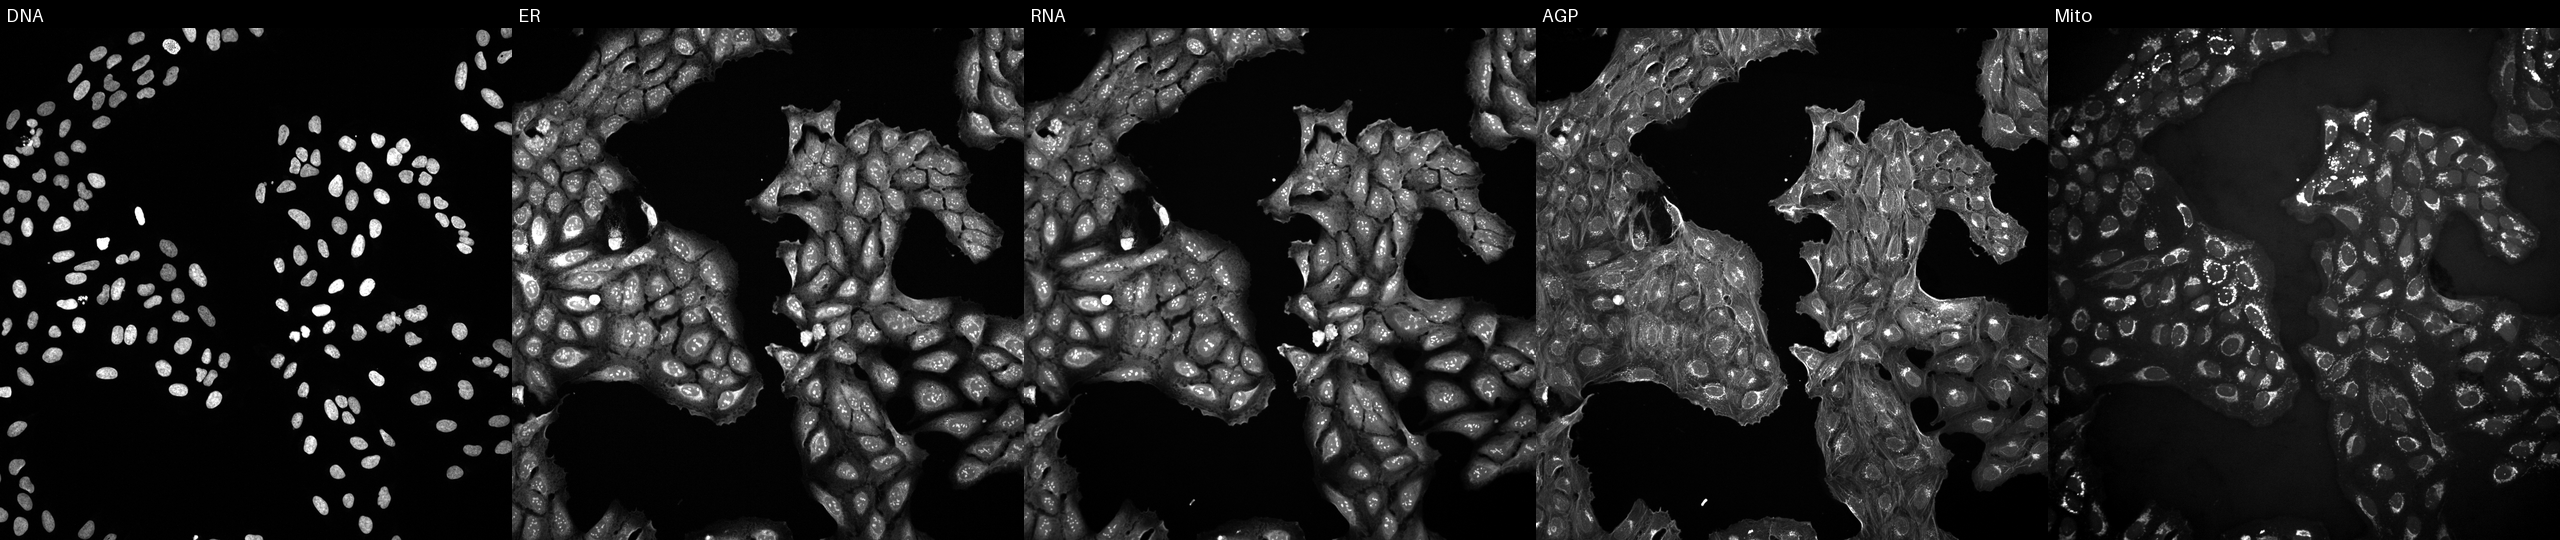
JUMP Cell Painting — COMPOUND plate. U2OS cells perturbed with a small-molecule compound (InChIKey UYKLFJFYHQNUME-UHFFFAOYSA-N). Panels show, left to right, Hoechst 33342, concanavalin A, SYTO 14, phalloidin and WGA, MitoTracker.